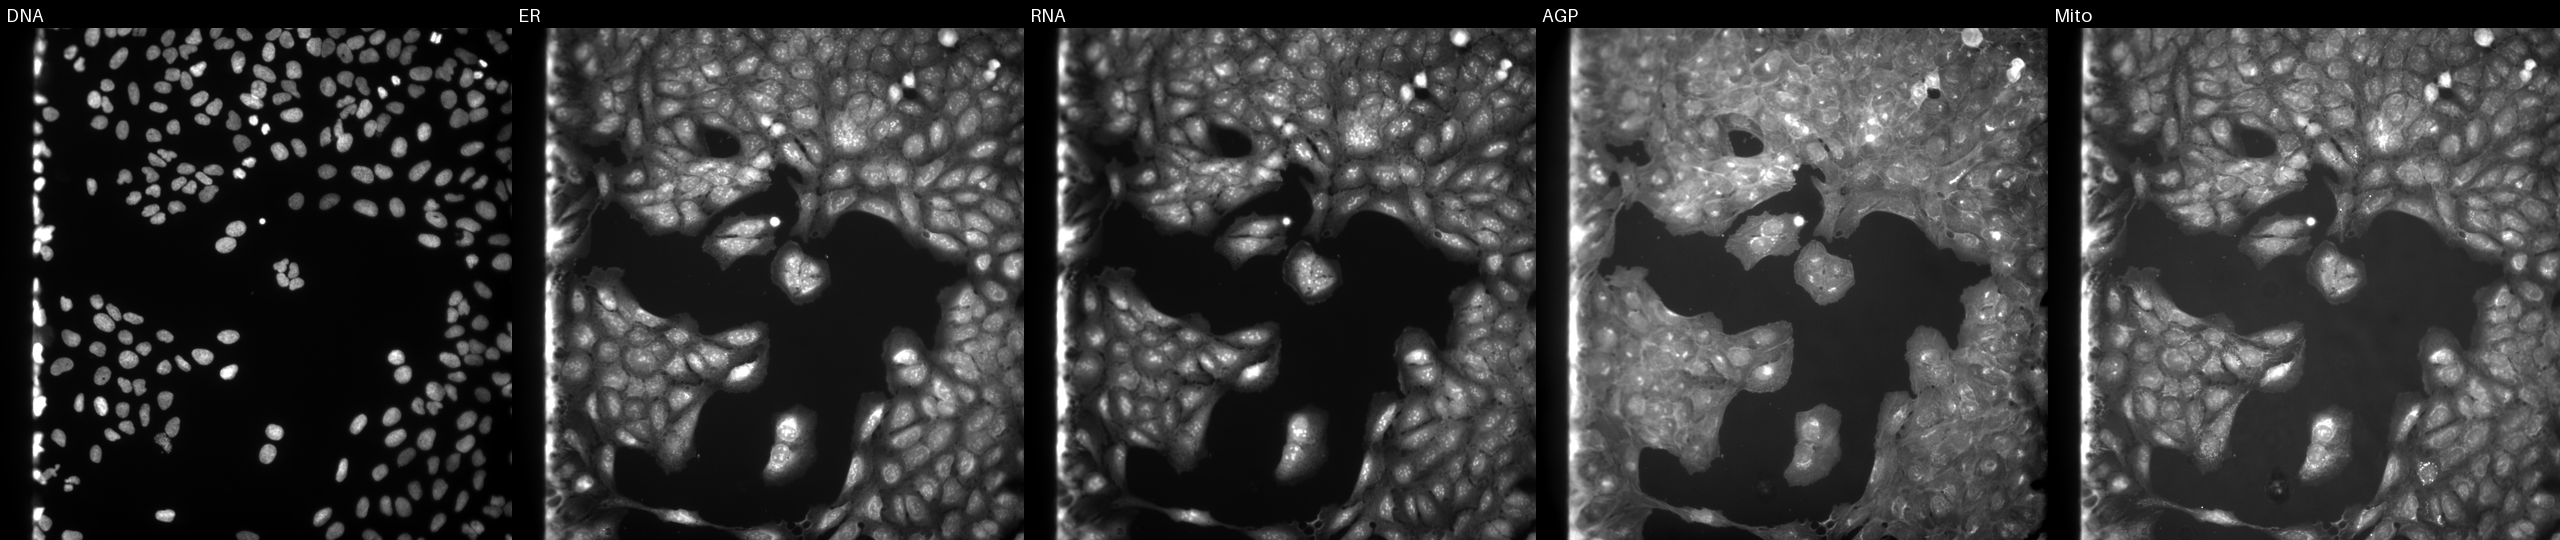
U2OS cells, Cell Painting assay, perturbed with a small-molecule compound (InChIKey IORBSUTUVGBYIQ-UHFFFAOYSA-N) [SMILES: Cc1cc(C)cc(OCC(=O)NNC(=O)c2cc3ccccc3o2)c1]. The five panels, left to right, show DNA, ER, RNA, AGP, and Mito. Each panel is percentile-stretched 16-bit fluorescence. Source 9, plate GR00003381, well B03.